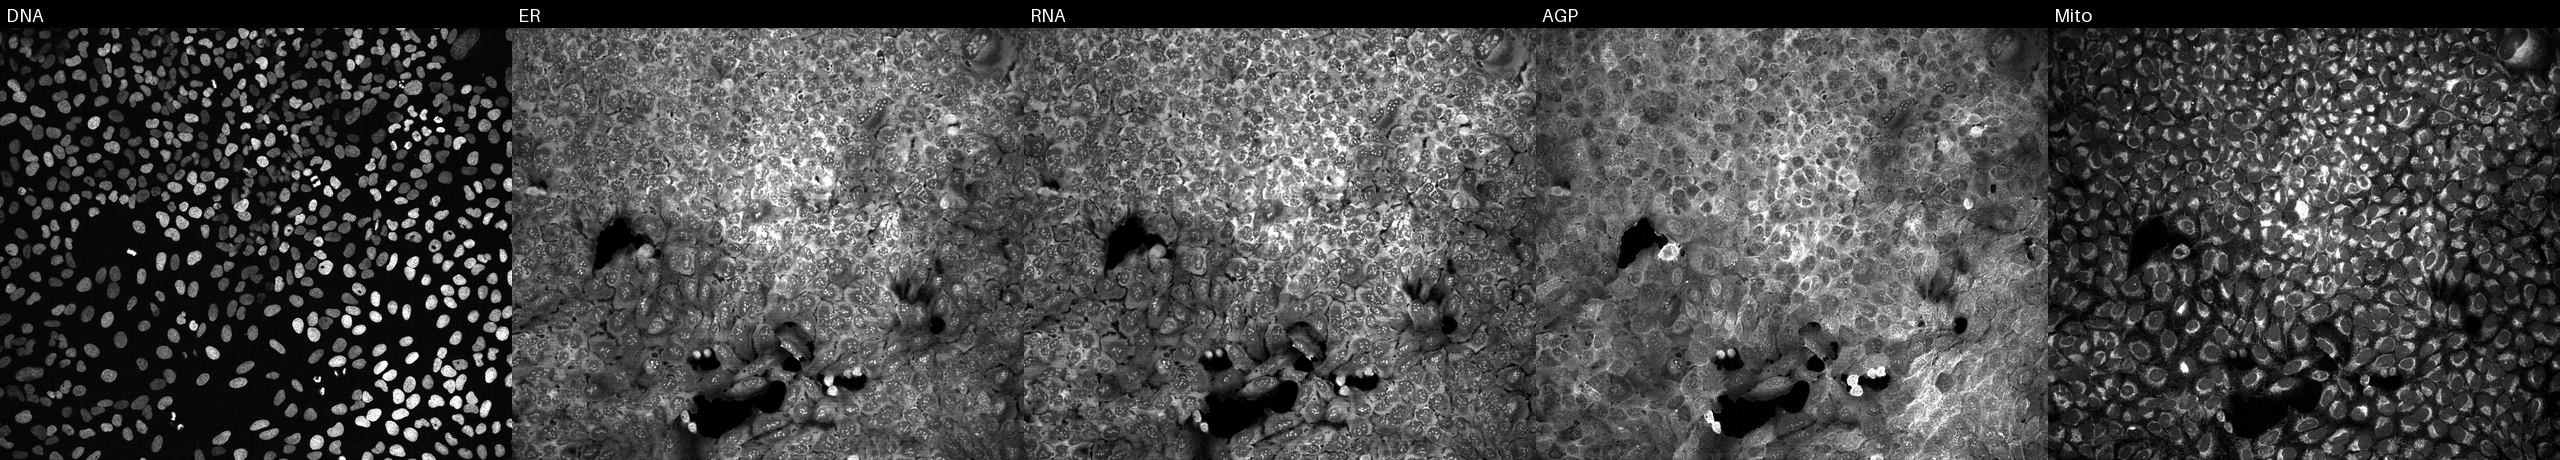
JUMP Cell Painting — CRISPR plate. U2OS cells exposed to the positive-control compound dexamethasone. The five panels, left to right, show Hoechst 33342, concanavalin A, SYTO 14, phalloidin and WGA, MitoTracker.